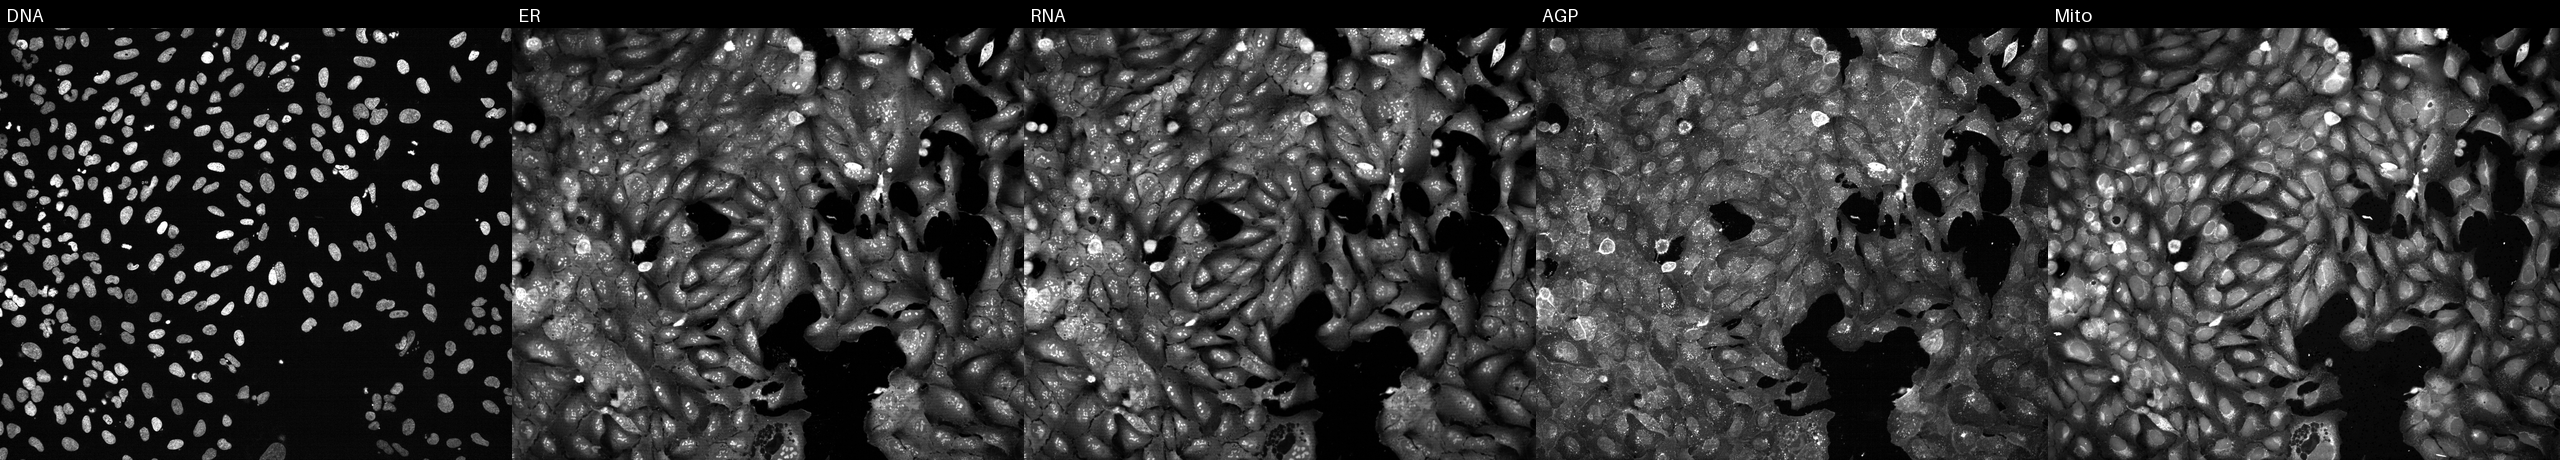
This image strip shows the five Cell Painting channels for a single field of U2OS cells CRISPR-edited to disrupt ATP1A3 (JUMP id JCP2022_800702). Channels (left→right): DNA, ER, RNA, AGP, and Mito. Source 13, plate CP-CC9-R1-01, well J16.